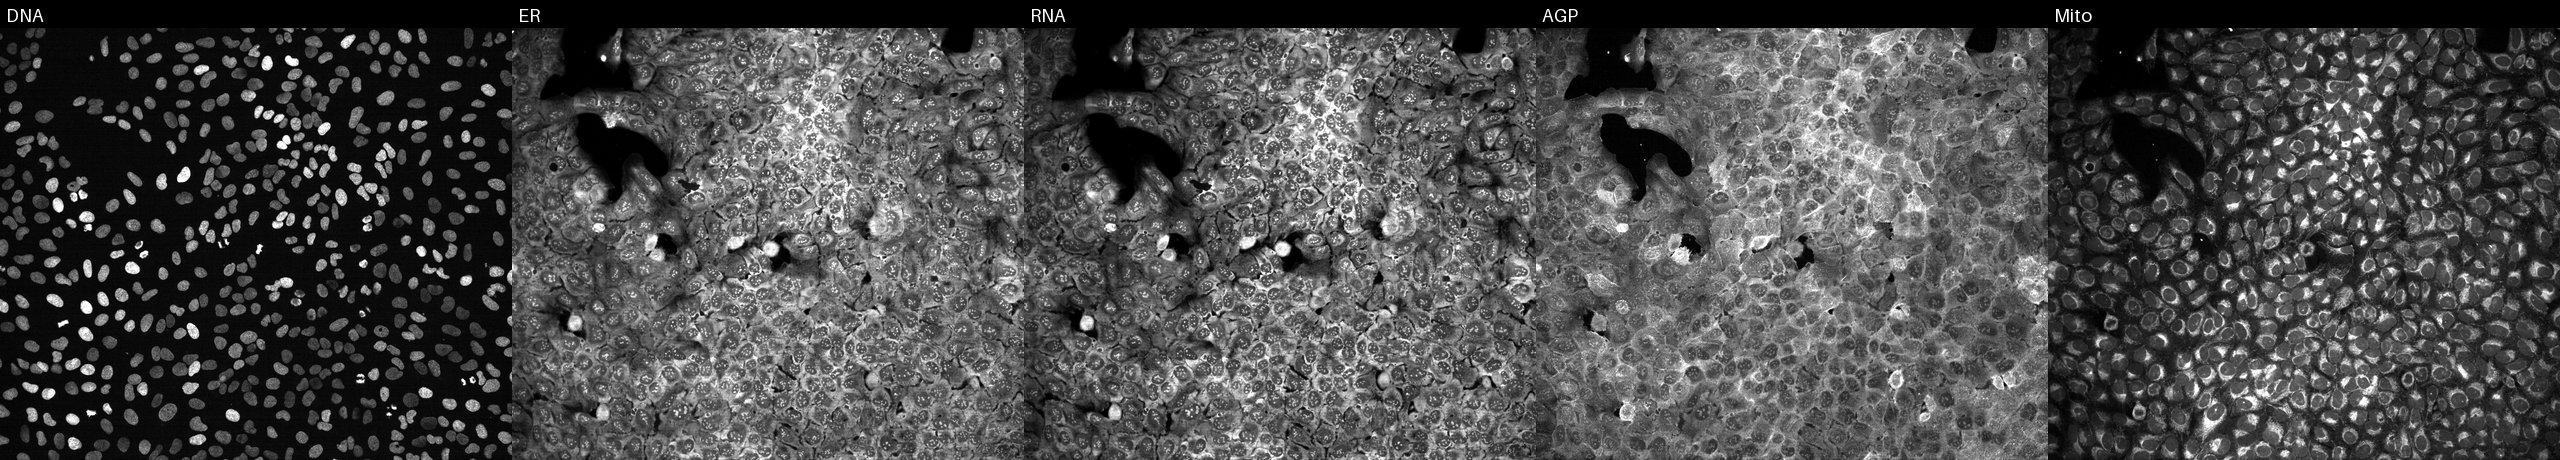
JUMP Cell Painting — CRISPR plate. U2OS cells treated with aloxistatin (positive-control compound) (JUMP id JCP2022_085227). The five panels, left to right, show DNA (nuclei); ER (endoplasmic reticulum); RNA (nucleoli and cytoplasmic RNA); AGP (actin cytoskeleton, Golgi, and plasma membrane); Mito (mitochondria). Source 13, plate CP-CC9-R3-02, well E24.